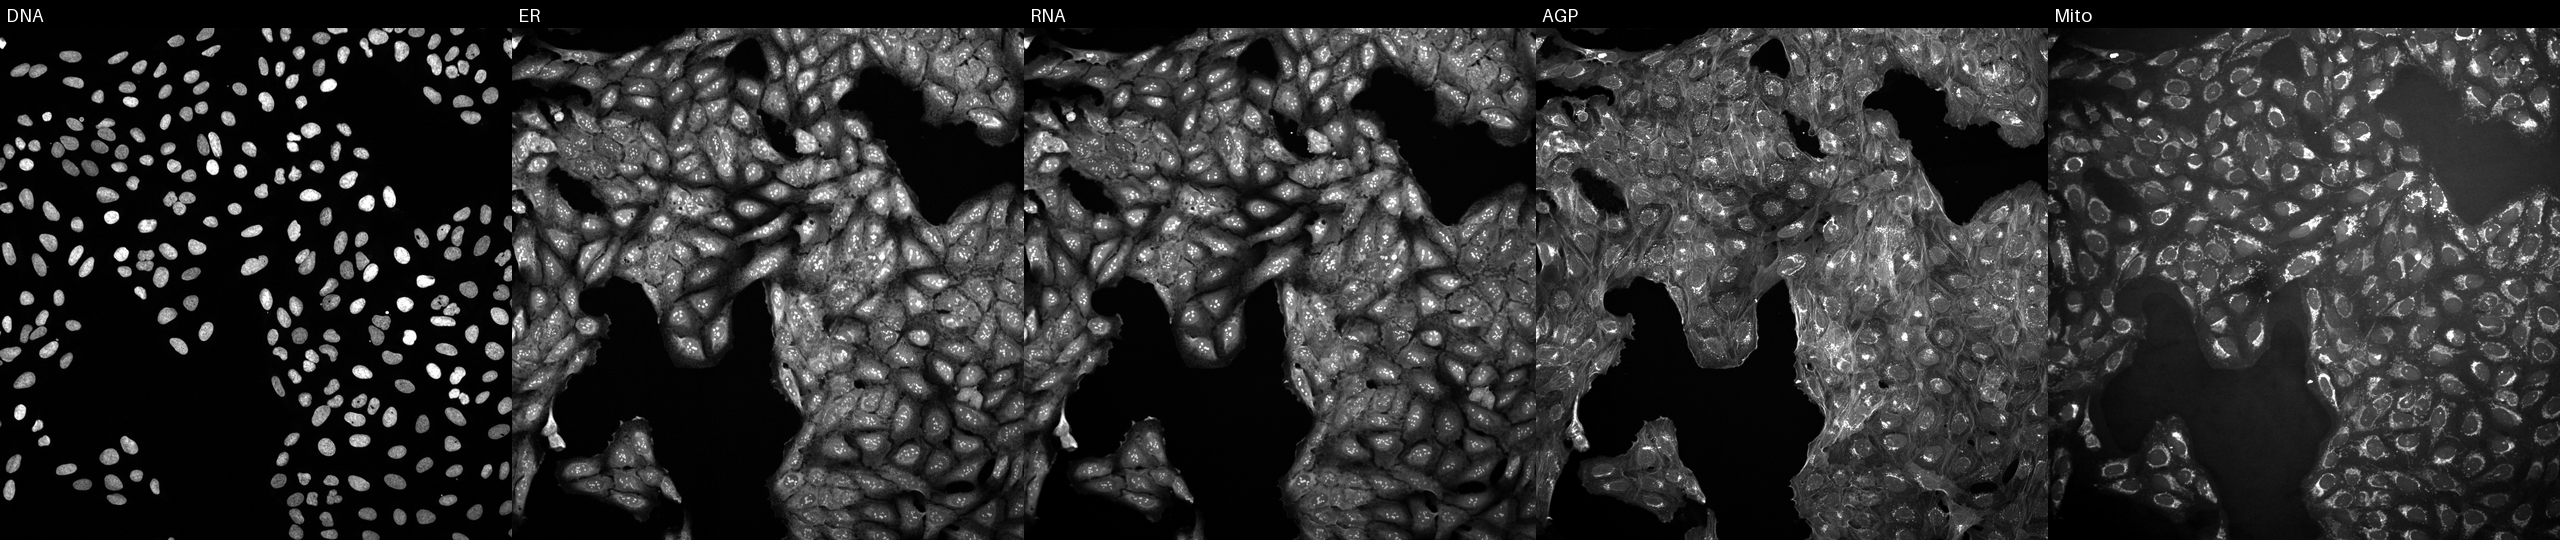
U2OS cells, Cell Painting assay, exposed to DMSO alone as a negative control (JUMP id JCP2022_033924). Panels show, left to right, DNA (nuclei); ER (endoplasmic reticulum); RNA (nucleoli and cytoplasmic RNA); AGP (actin cytoskeleton, Golgi, and plasma membrane); Mito (mitochondria). Each panel is percentile-stretched 16-bit fluorescence. Source 10, plate Dest210531-152149, well D02.